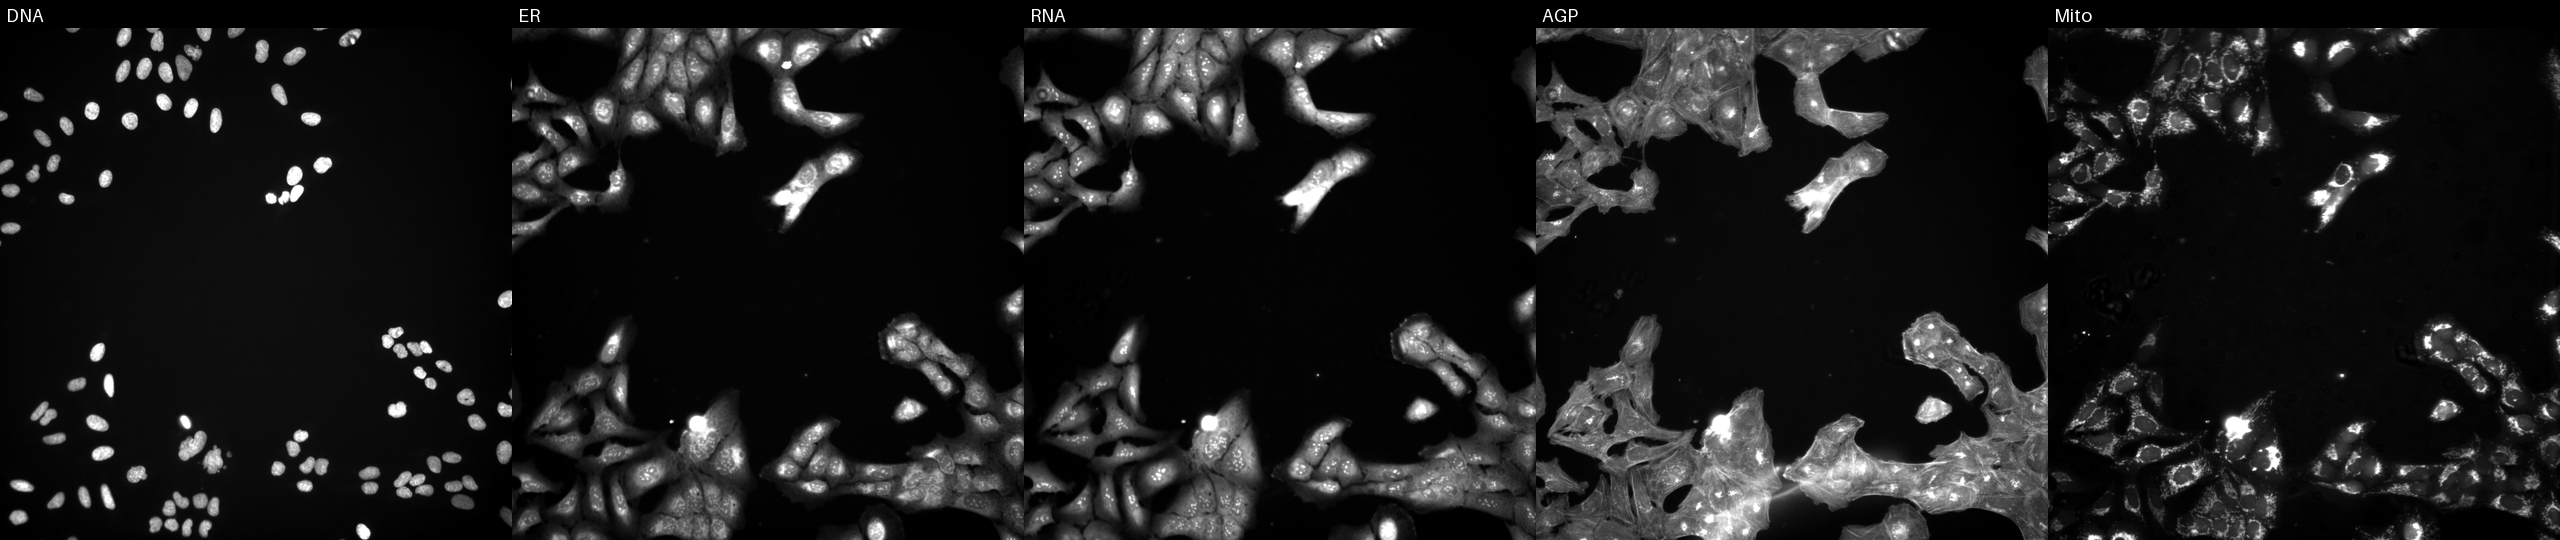
U2OS cells, Cell Painting assay, exposed to a small-molecule compound (InChIKey ZYGHJZDHTFUPRJ-UHFFFAOYSA-N). From left to right: DNA (nuclei); ER (endoplasmic reticulum); RNA (nucleoli and cytoplasmic RNA); AGP (actin cytoskeleton, Golgi, and plasma membrane); Mito (mitochondria). Each panel is percentile-stretched 16-bit fluorescence.